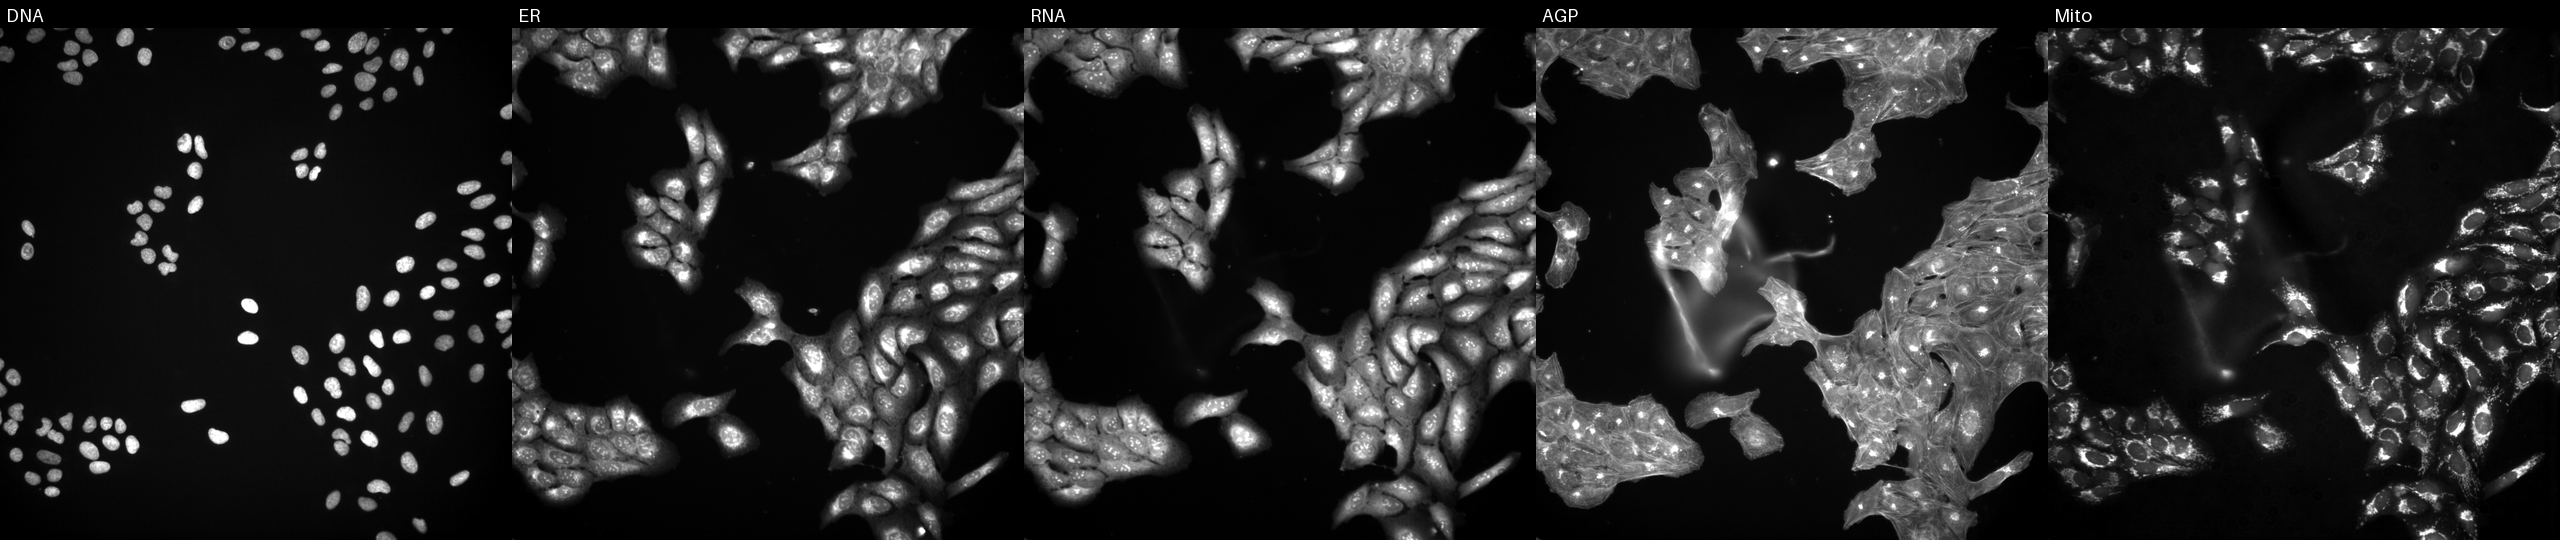
JUMP Cell Painting — TARGET2 plate. U2OS cells exposed to the positive-control compound TC-S-7004. Channels (left→right): Hoechst 33342, concanavalin A, SYTO 14, phalloidin and WGA, MitoTracker. Source 3, plate JCPQC053, well K12.